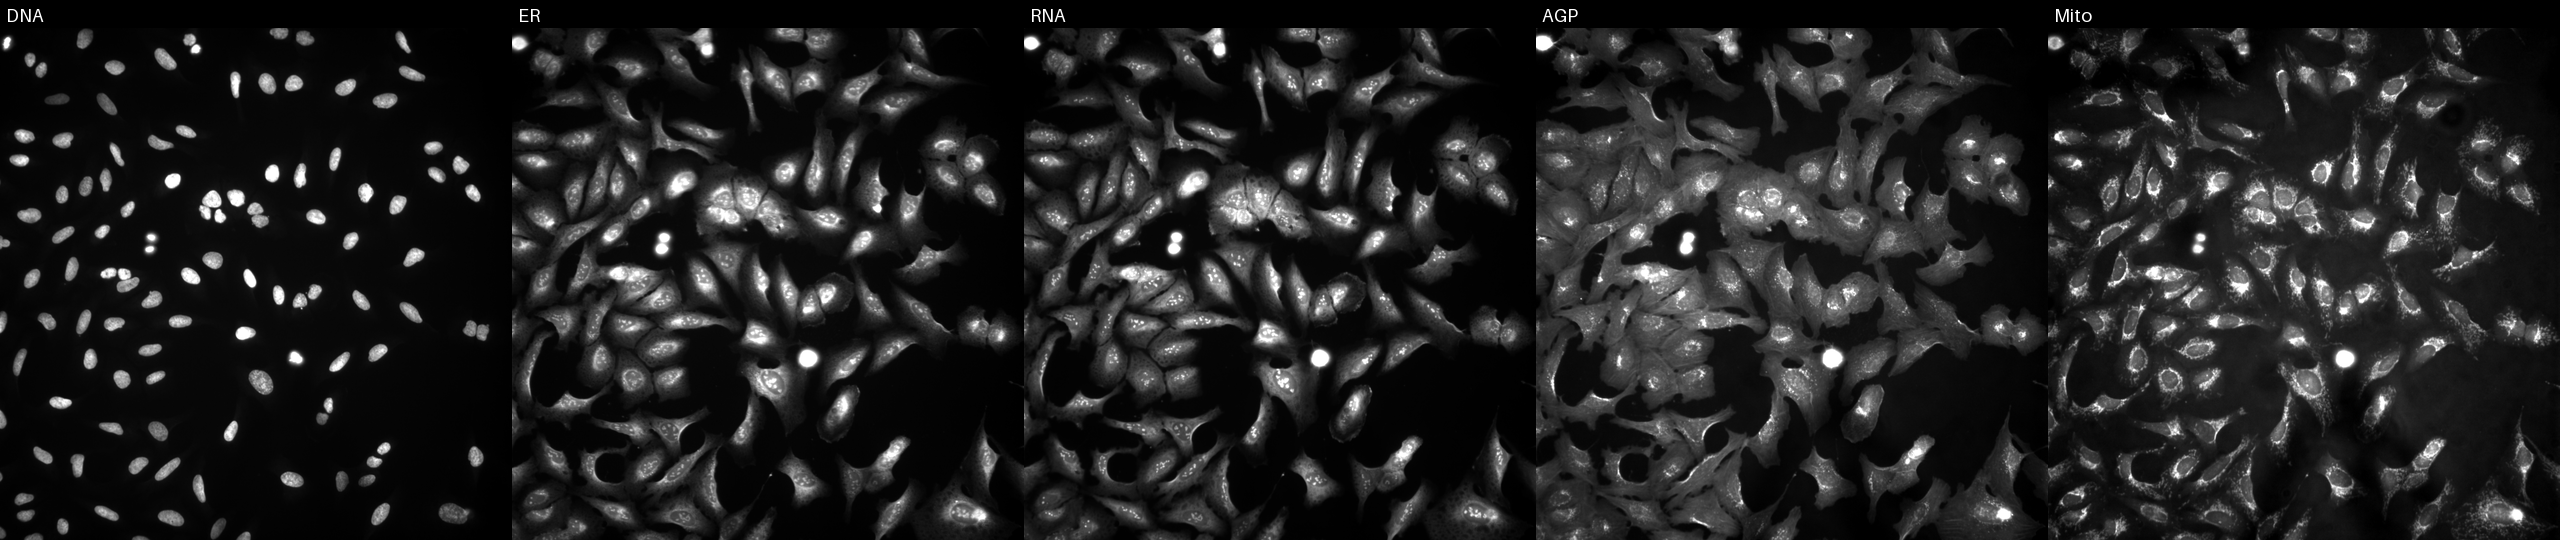
Five-channel Cell Painting image of U2OS cells with CXCR6 overexpressed (ORF). Panels show, left to right, Hoechst 33342, concanavalin A, SYTO 14, phalloidin and WGA, MitoTracker.